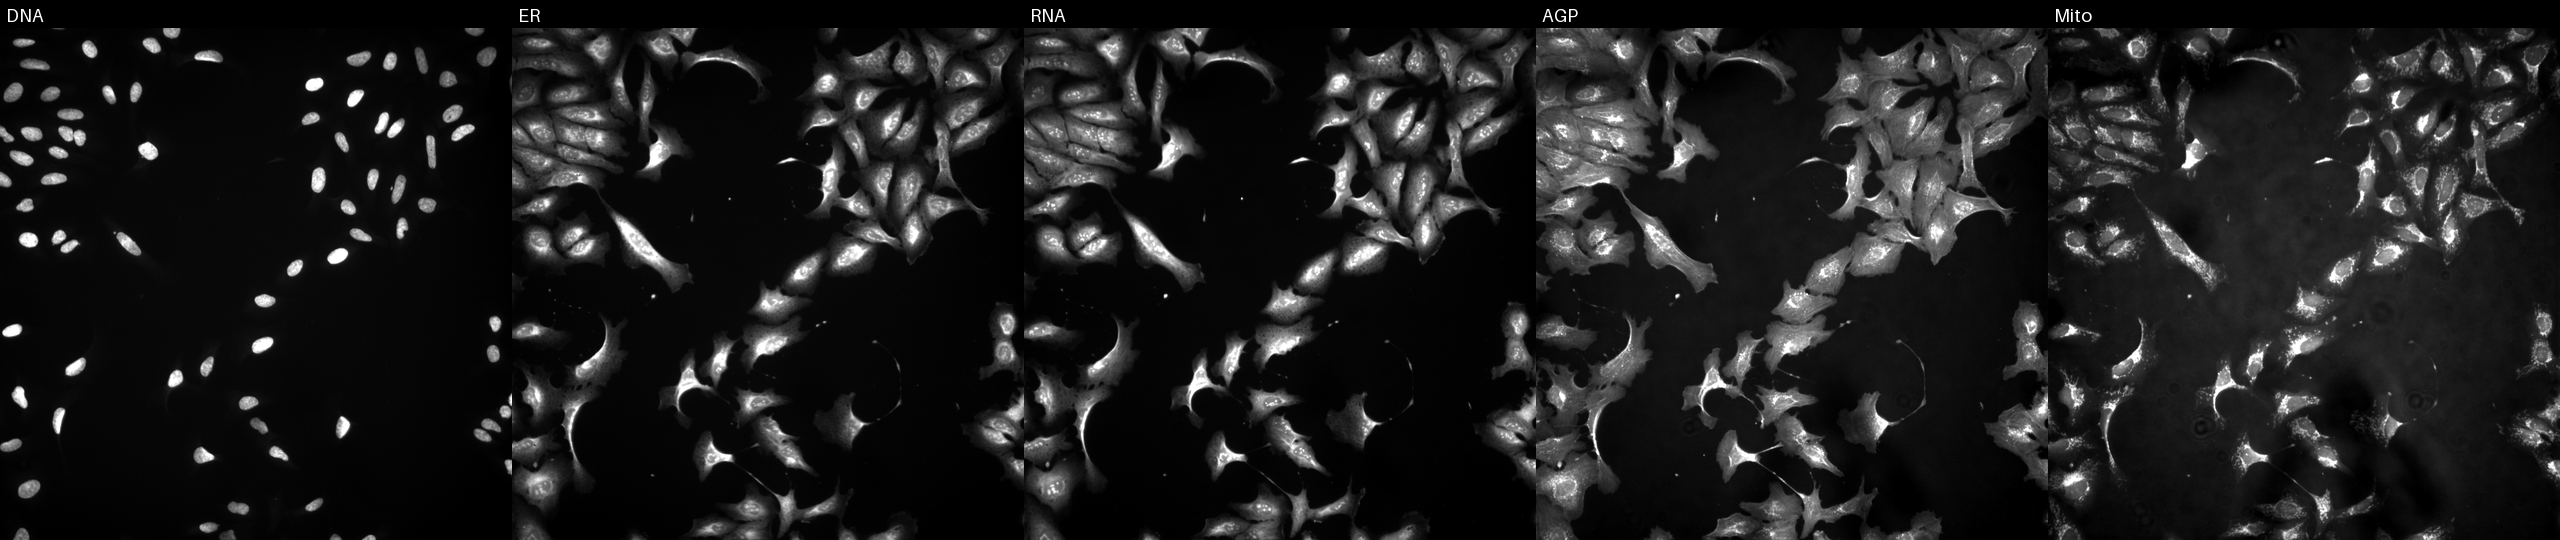
This image strip shows the five Cell Painting channels for a single field of U2OS cells expressing HcRed (ORF negative control) (JUMP id JCP2022_915129). The five panels, left to right, show Hoechst 33342, concanavalin A, SYTO 14, phalloidin and WGA, MitoTracker.